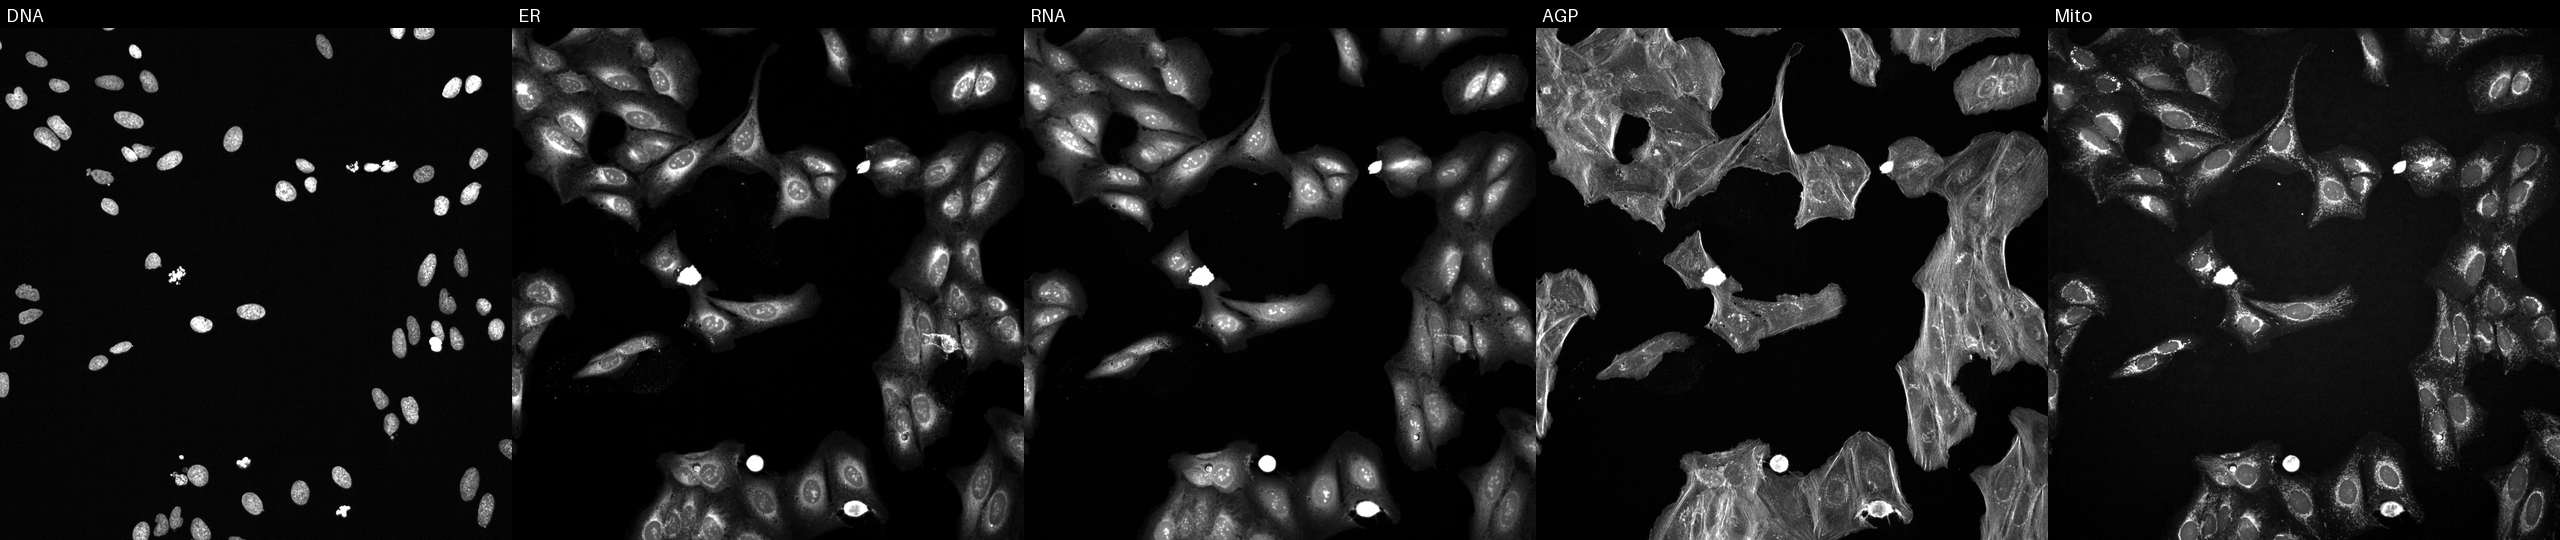
This image strip shows the five Cell Painting channels for a single field of U2OS cells perturbed with a small-molecule compound (InChIKey RAMROQQYRRQPDL-UHFFFAOYSA-N). Channels (left→right): Hoechst 33342, concanavalin A, SYTO 14, phalloidin and WGA, MitoTracker. Source 6, plate 110000293093, well C22.